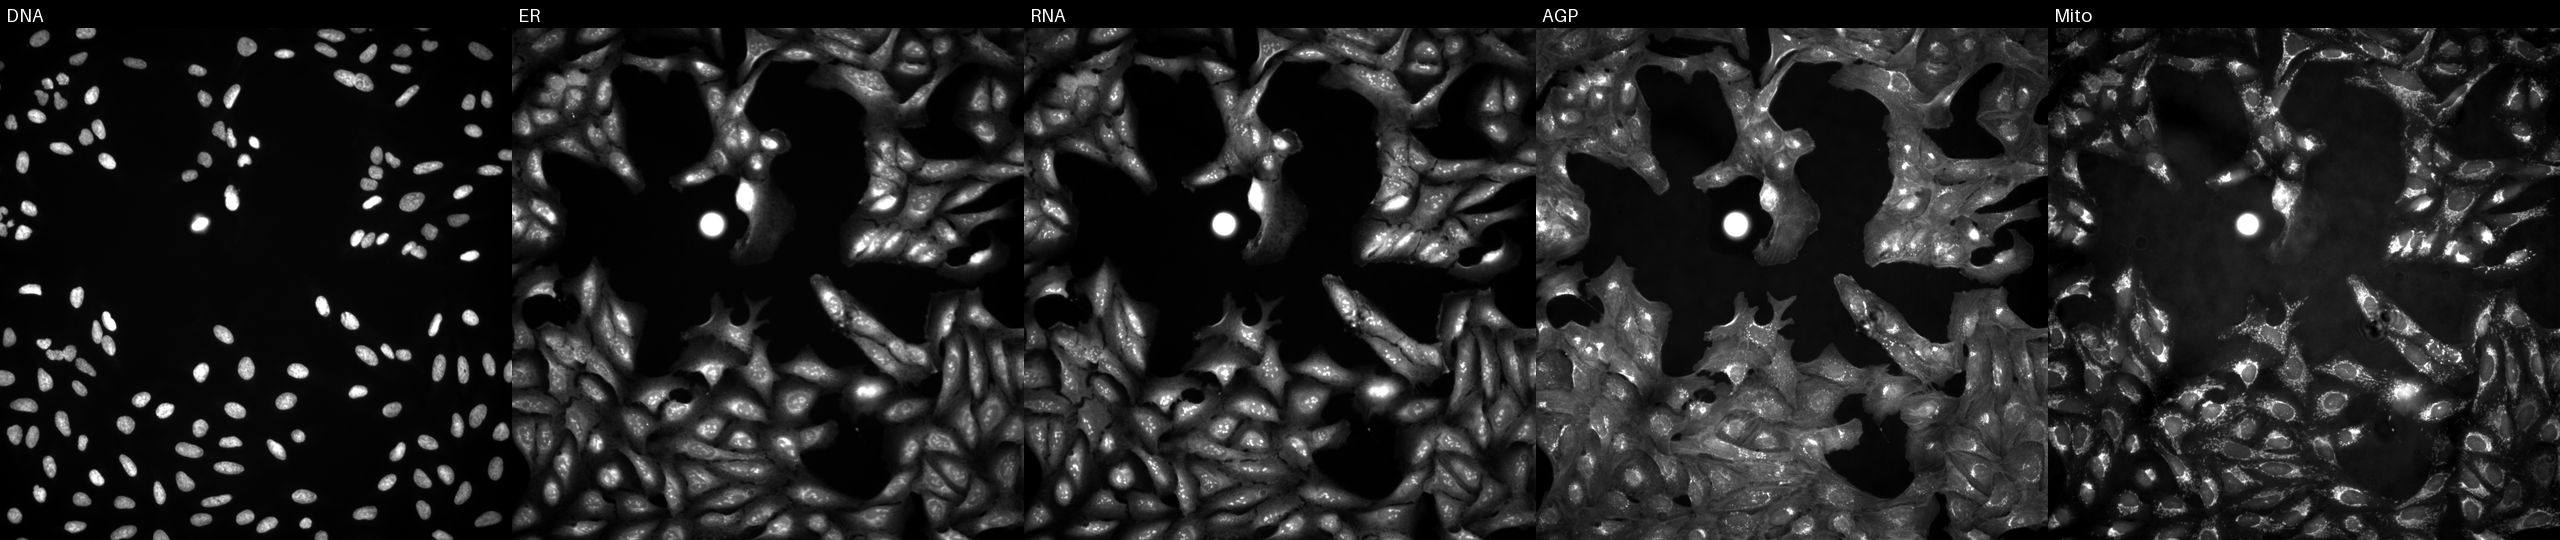
This image strip shows the five Cell Painting channels for a single field of U2OS cells untreated (empty-well control). Channels (left→right): DNA, ER, RNA, AGP, and Mito. Source 4, plate BR00123946, well K16.